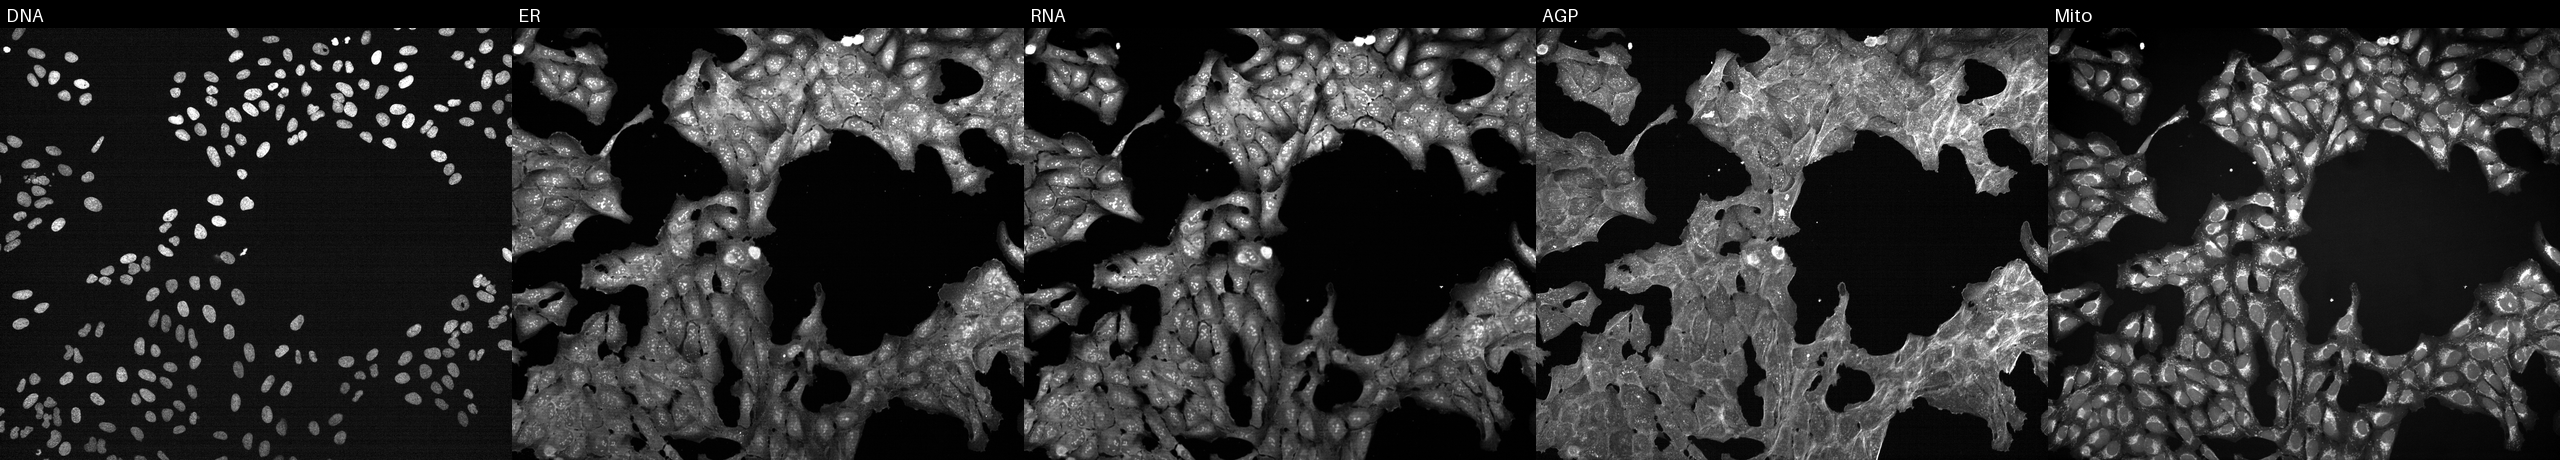
U2OS cells, Cell Painting assay, treated with a small-molecule compound (InChIKey JDKKNQACNITFEA-UHFFFAOYSA-N) (JUMP id JCP2022_039047). Channels (left→right): Hoechst 33342, concanavalin A, SYTO 14, phalloidin and WGA, MitoTracker. Each panel is percentile-stretched 16-bit fluorescence.